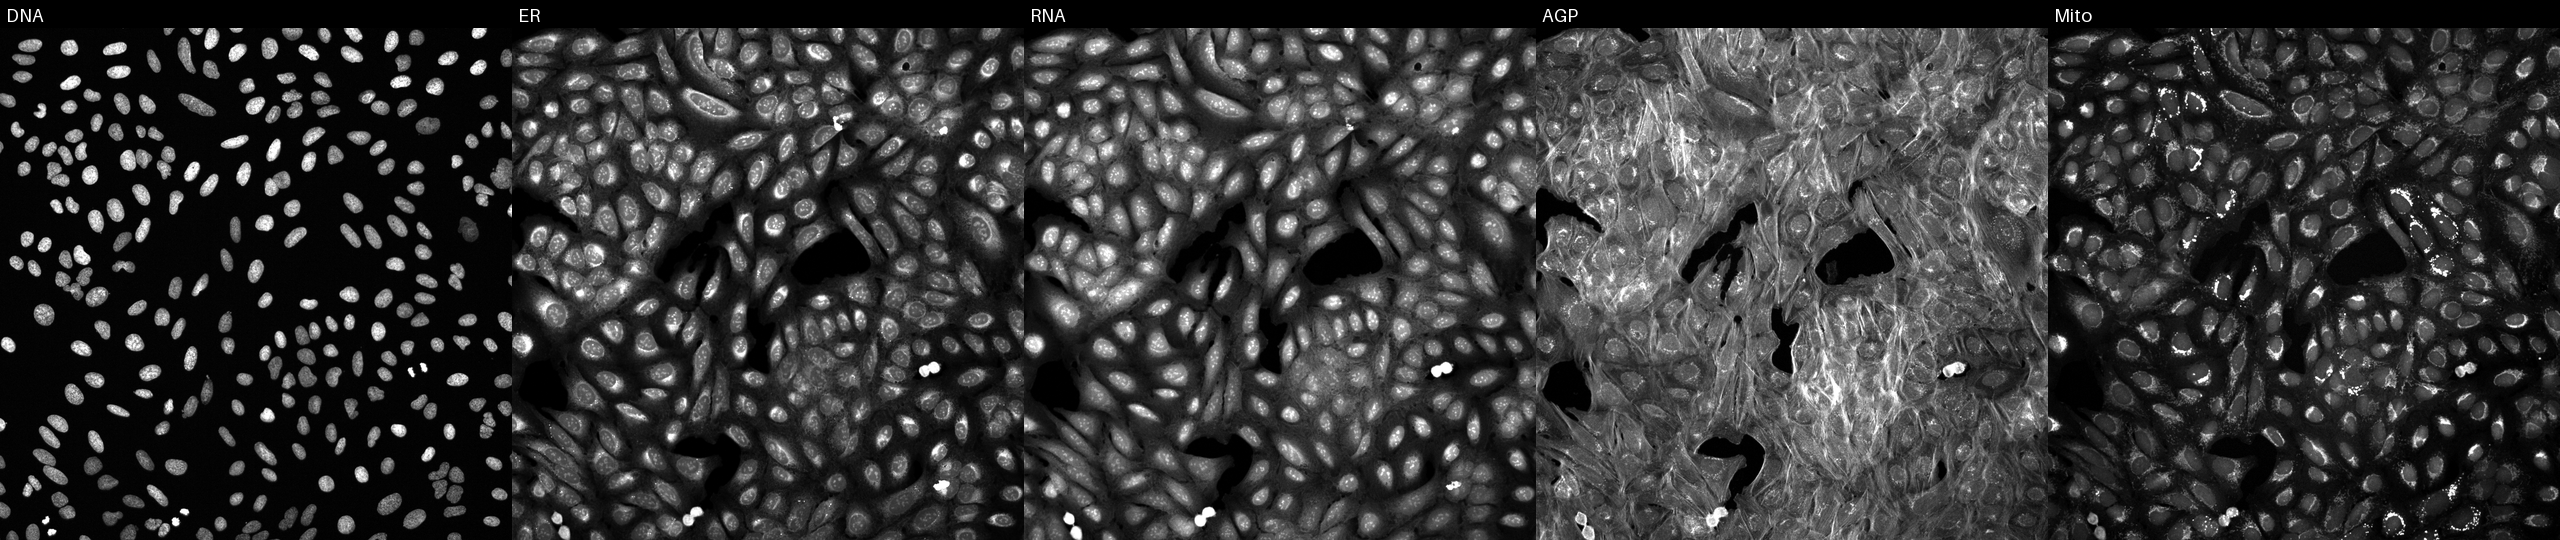
U2OS cells, Cell Painting assay, perturbed with a small-molecule compound (InChIKey PDMUULPVBYQBBK-UHFFFAOYSA-N) (JUMP id JCP2022_067887). The five panels, left to right, show DNA (nuclei); ER (endoplasmic reticulum); RNA (nucleoli and cytoplasmic RNA); AGP (actin cytoskeleton, Golgi, and plasma membrane); Mito (mitochondria). Each panel is percentile-stretched 16-bit fluorescence.